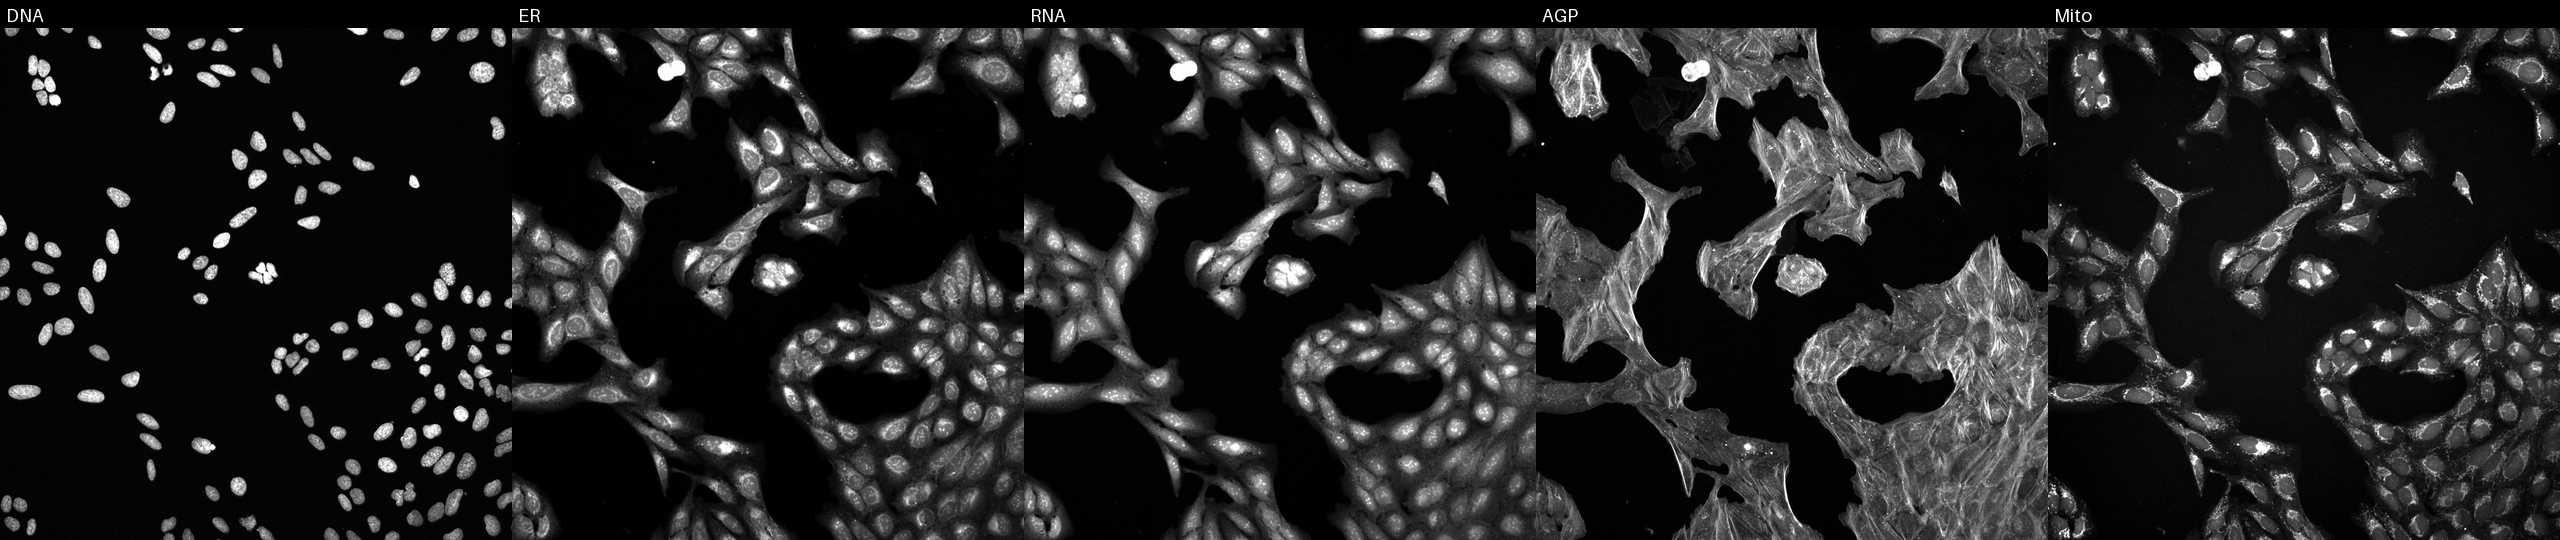
JUMP Cell Painting — TARGET2 plate. U2OS cells treated with a small-molecule compound (InChIKey YULUCECVQOCQFQ-UHFFFAOYSA-N) (JUMP id JCP2022_110929). From left to right: Hoechst 33342, concanavalin A, SYTO 14, phalloidin and WGA, MitoTracker. Source 6, plate 110000293093, well I14.